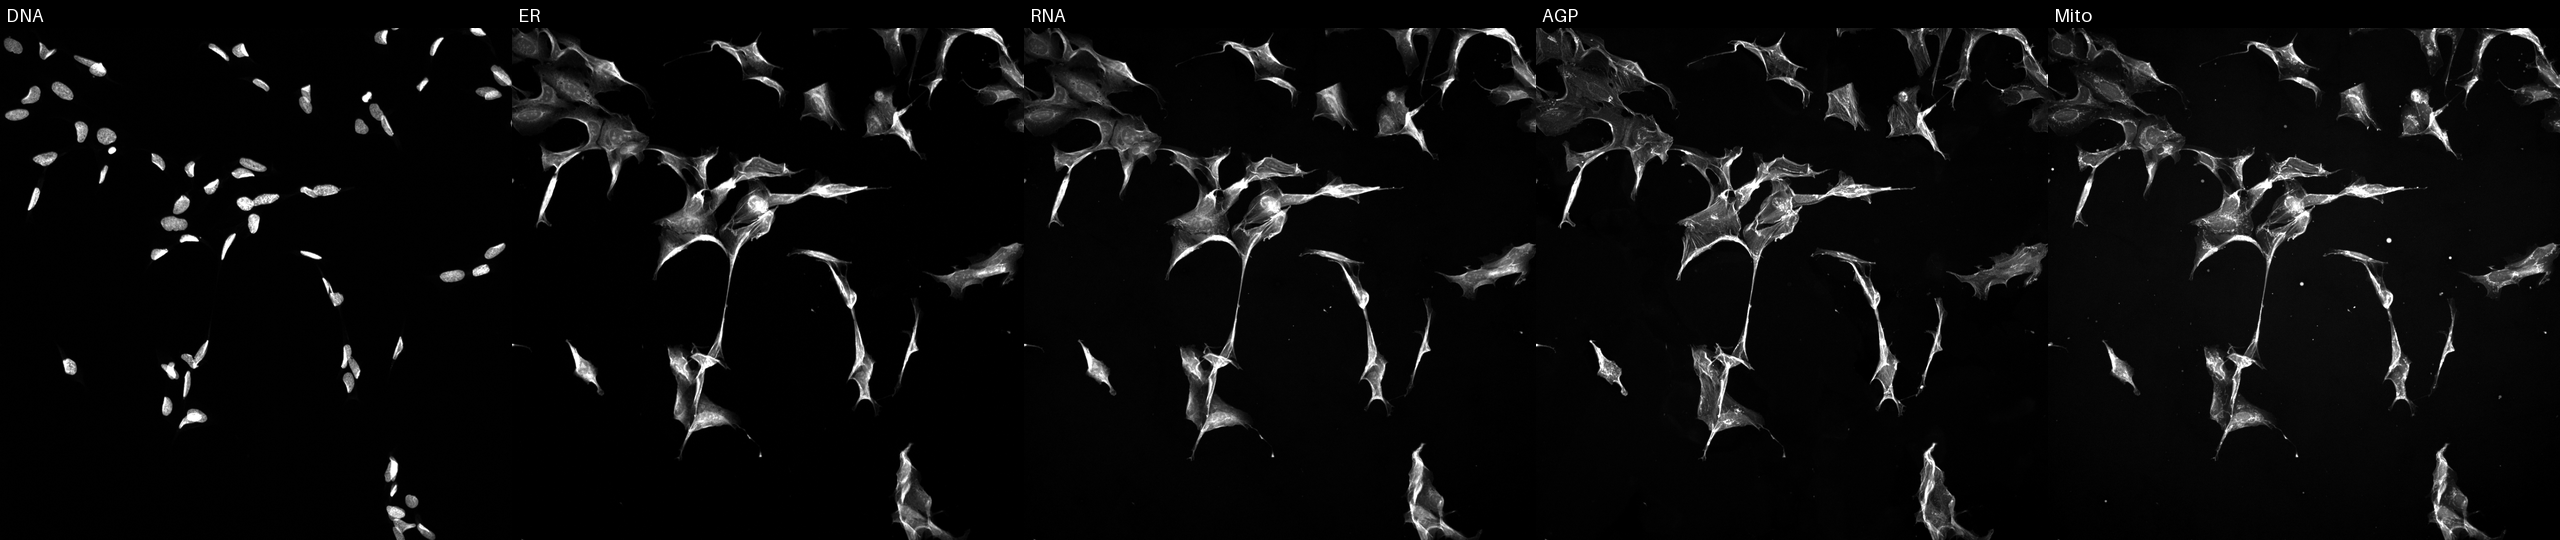
This image strip shows the five Cell Painting channels for a single field of U2OS cells perturbed with a small-molecule compound. Channels (left→right): DNA, ER, RNA, AGP, and Mito. Source 5, plate ACPJUM032, well K08.